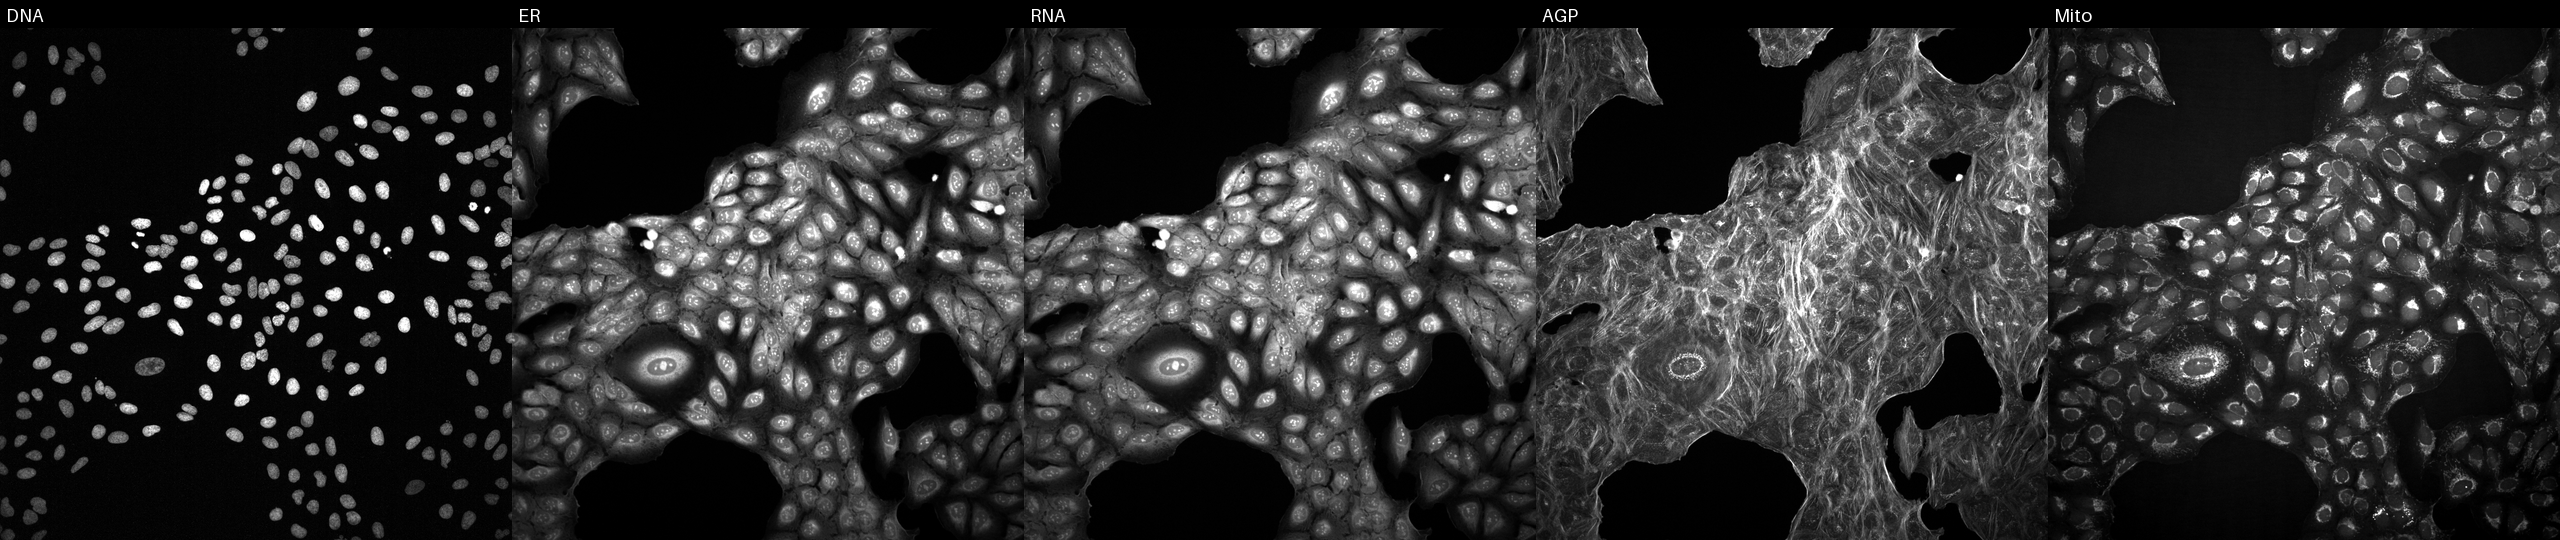
JUMP Cell Painting — COMPOUND plate. U2OS cells with an unidentified perturbation (not annotated in JUMP metadata). Channels (left→right): Hoechst 33342, concanavalin A, SYTO 14, phalloidin and WGA, MitoTracker. Source 2, plate 1053601756, well N12.